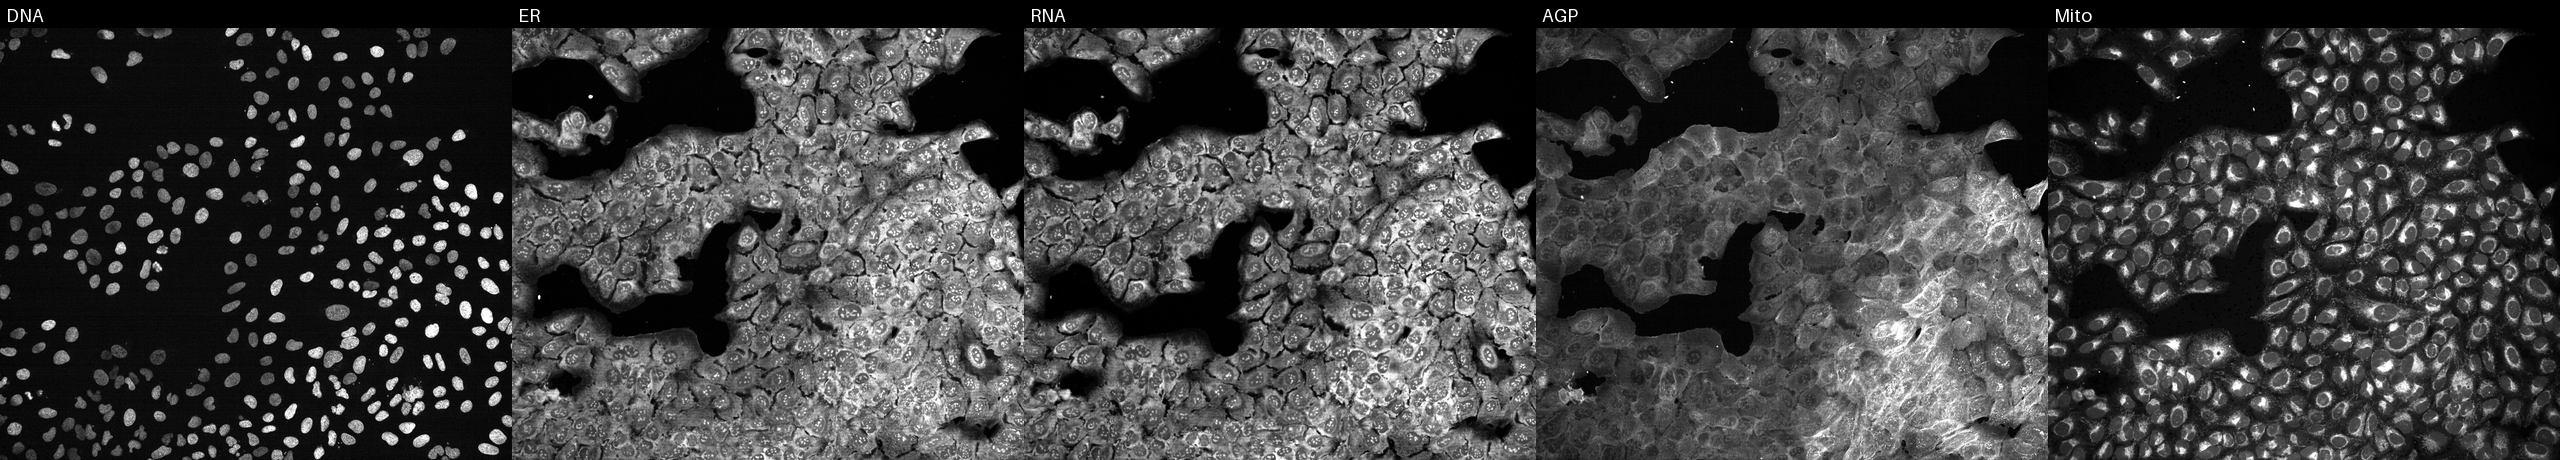
High-content fluorescence microscopy (Cell Painting). Cell line: U2OS. Perturbation: with LDHAL6B knocked out by CRISPR (JUMP id JCP2022_803799). Panels show, left to right, DNA, ER, RNA, AGP, and Mito.